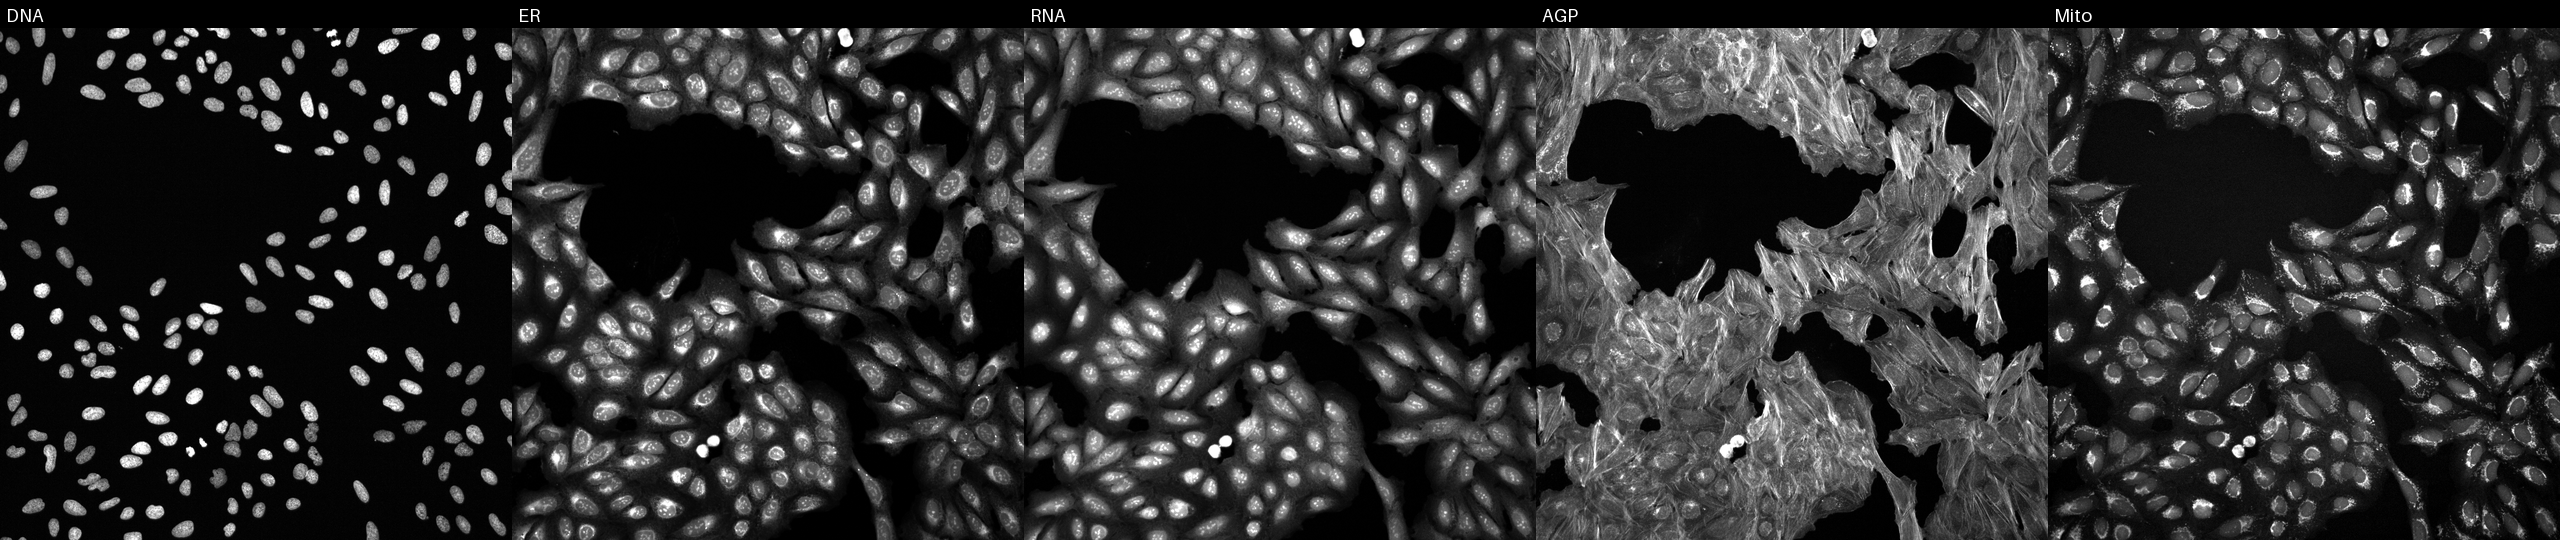
U2OS cells, Cell Painting assay, treated with a small-molecule compound (InChIKey JWTMZMWUCUQVBZ-UHFFFAOYSA-N) (JUMP id JCP2022_042633). Panels show, left to right, Hoechst 33342, concanavalin A, SYTO 14, phalloidin and WGA, MitoTracker. Each panel is percentile-stretched 16-bit fluorescence.